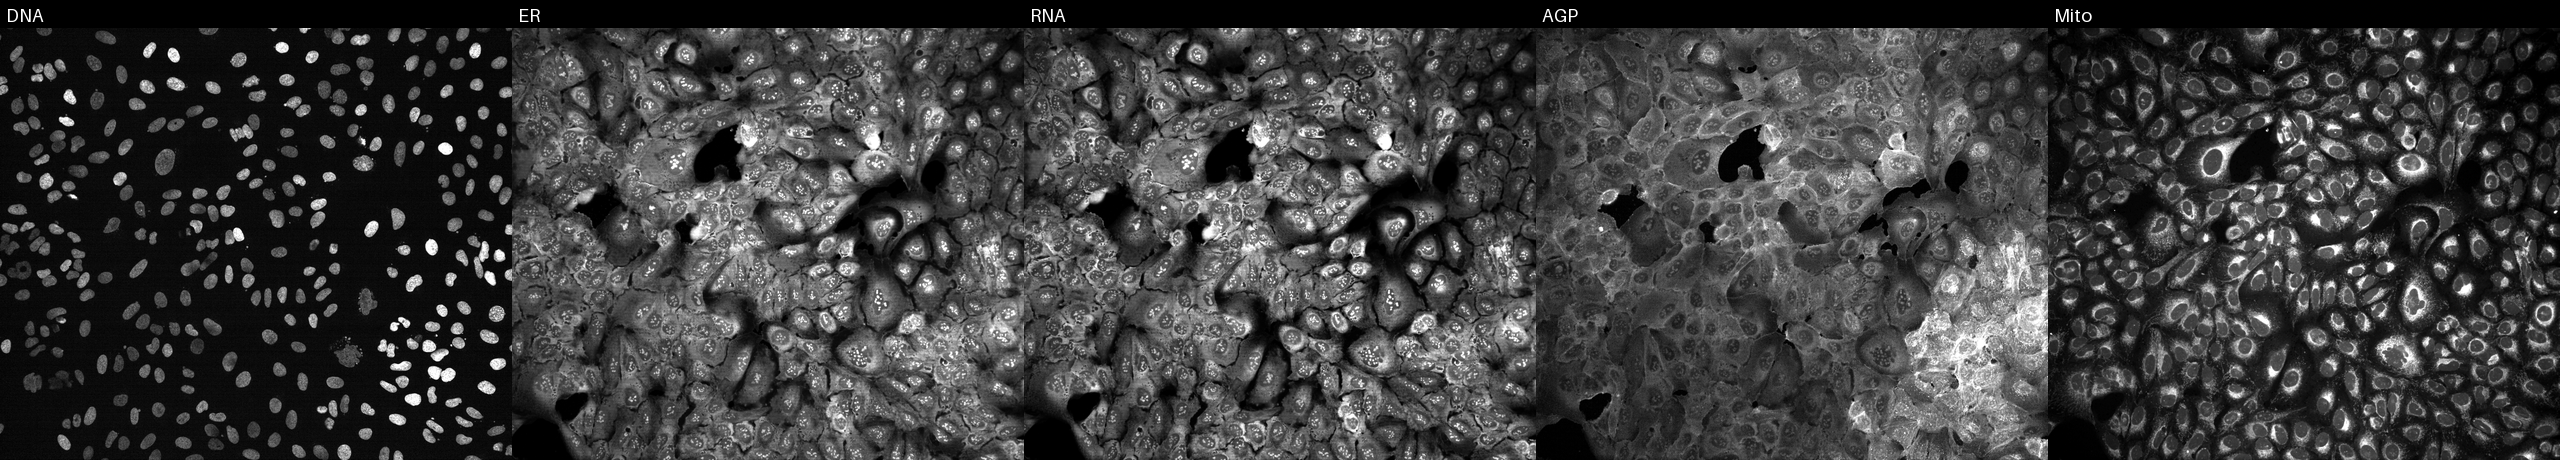
U2OS cells, Cell Painting assay, with TGM3 knocked out by CRISPR. Channels (left→right): DNA (nuclei); ER (endoplasmic reticulum); RNA (nucleoli and cytoplasmic RNA); AGP (actin cytoskeleton, Golgi, and plasma membrane); Mito (mitochondria). Each panel is percentile-stretched 16-bit fluorescence.